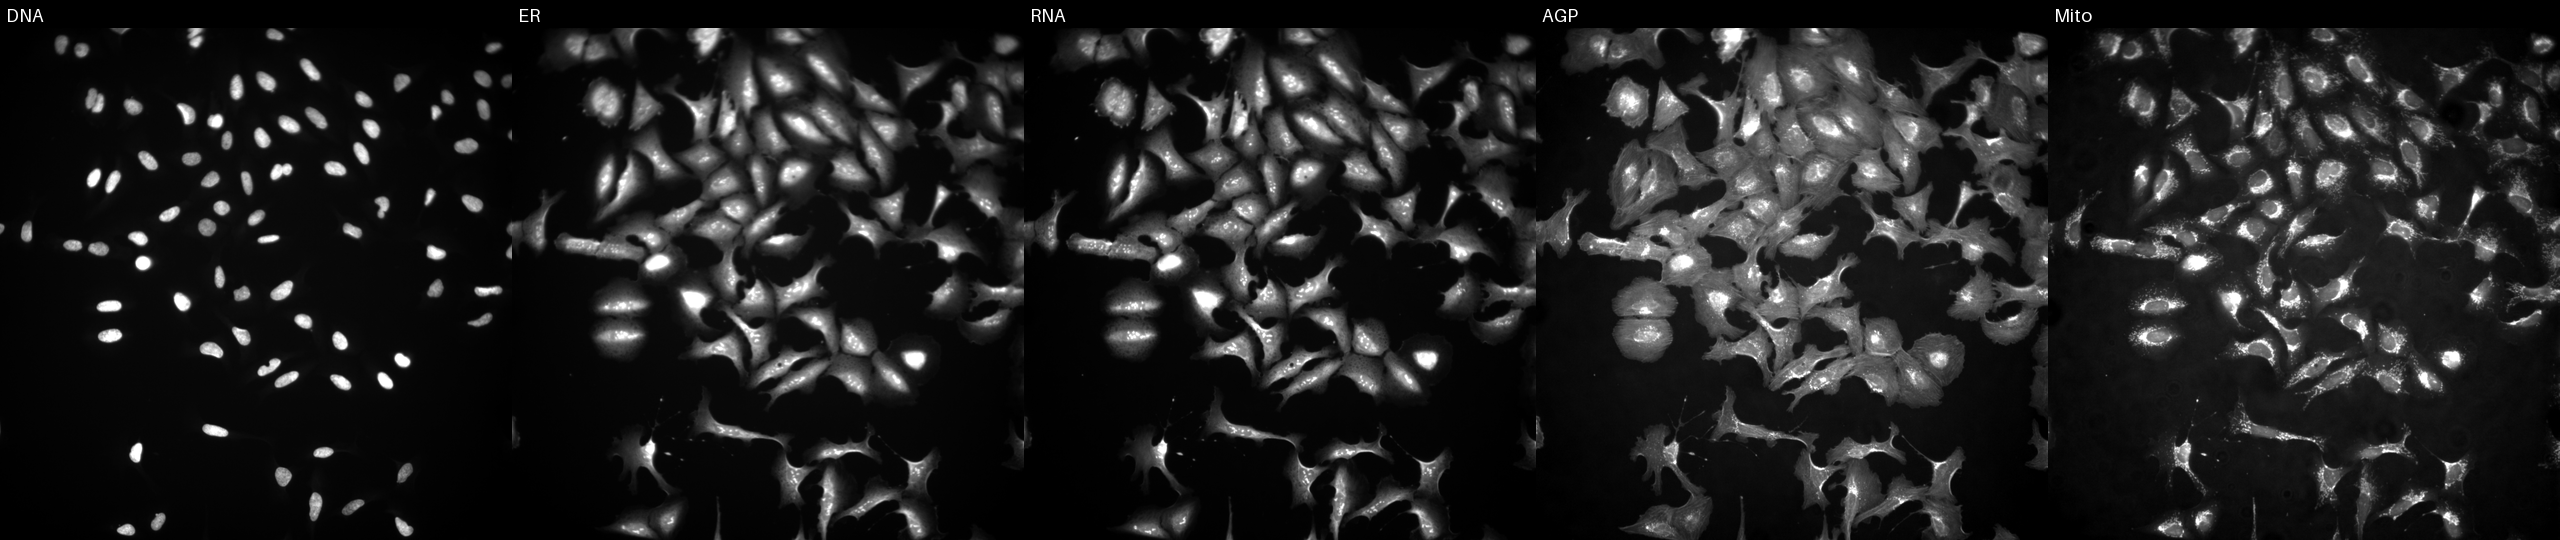
JUMP Cell Painting — ORF plate. U2OS cells overexpressing ZNF385B via ORF transduction (JUMP id JCP2022_909020). Channels (left→right): DNA (nuclei); ER (endoplasmic reticulum); RNA (nucleoli and cytoplasmic RNA); AGP (actin cytoskeleton, Golgi, and plasma membrane); Mito (mitochondria).